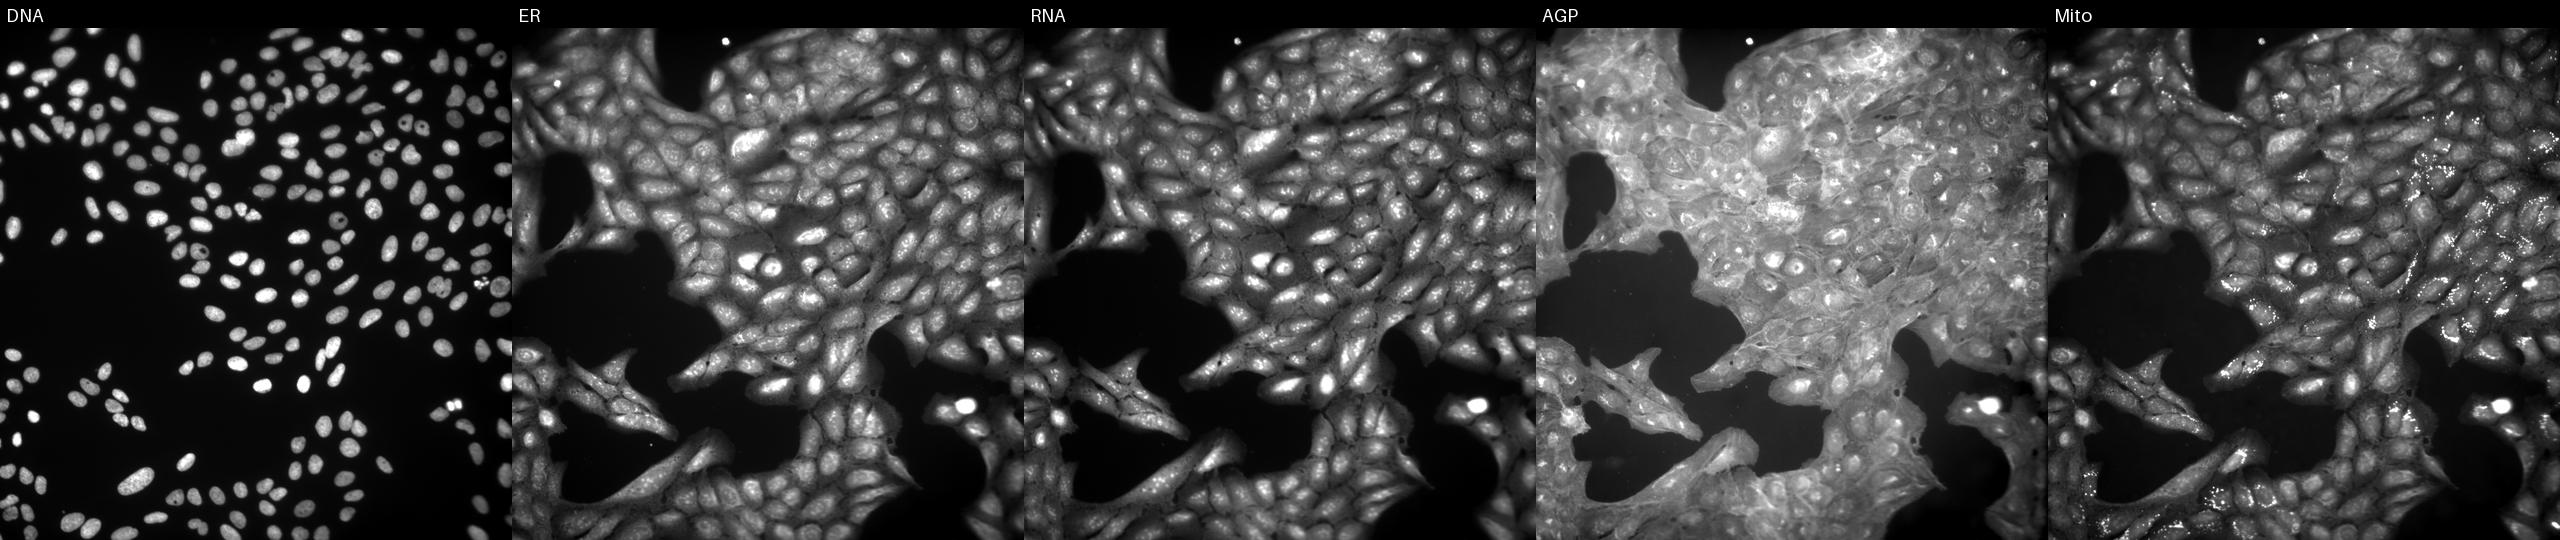
Five-channel Cell Painting image of U2OS cells exposed to a small-molecule compound. Channels (left→right): Hoechst 33342, concanavalin A, SYTO 14, phalloidin and WGA, MitoTracker. Source 9, plate GR00003382, well AD36.